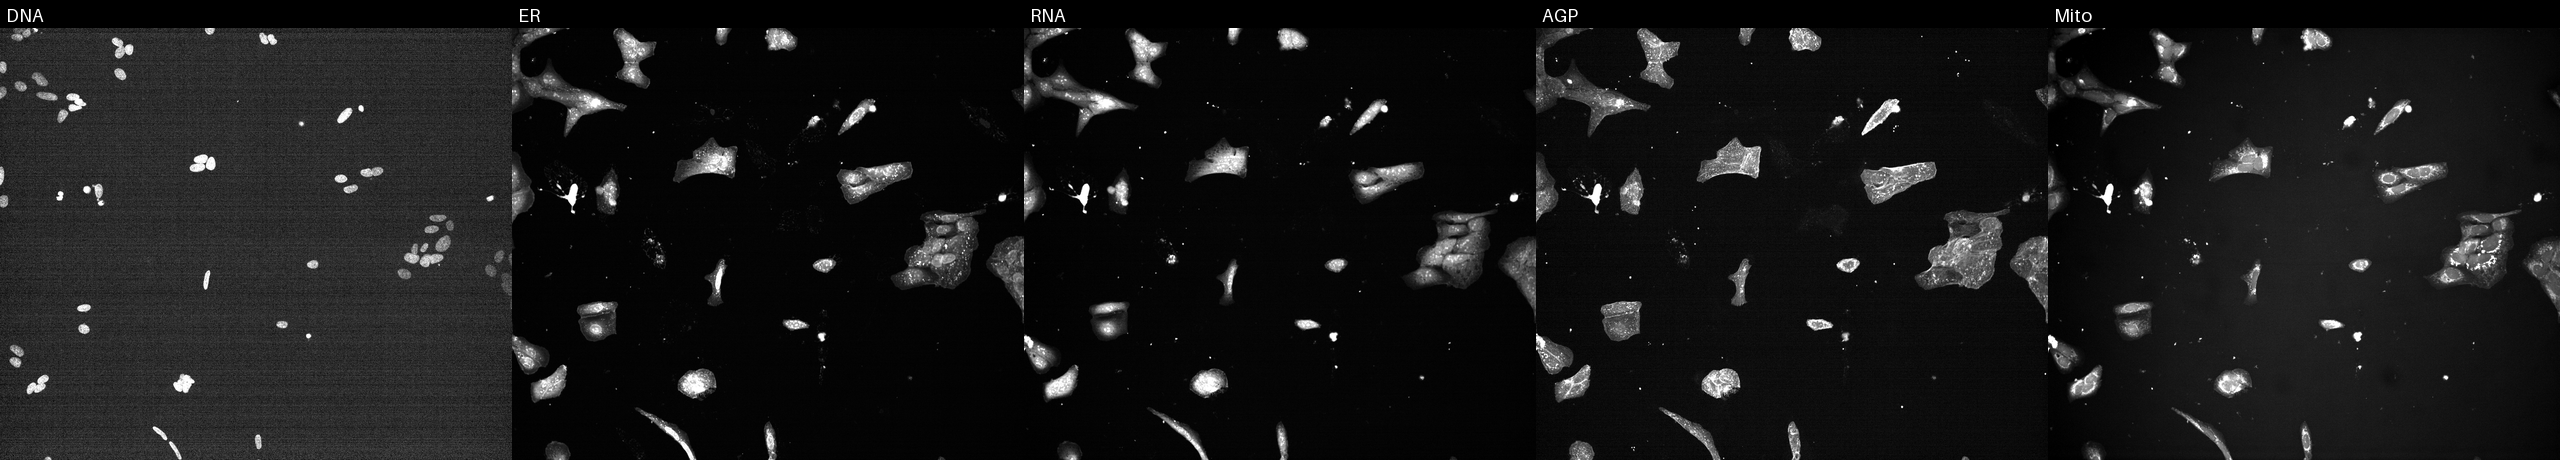
This image strip shows the five Cell Painting channels for a single field of U2OS cells treated with a small-molecule compound (InChIKey KXBDTLQSDKGAEB-UHFFFAOYSA-N) [SMILES: C=CC(=O)Nc1cccc(N=c2[nH]c(=Nc3ccc(OCCOC)cc3)[nH]cc2F)c1]. Panels show, left to right, Hoechst 33342, concanavalin A, SYTO 14, phalloidin and WGA, MitoTracker. Source 7, plate CP1-SC1-25, well P21.